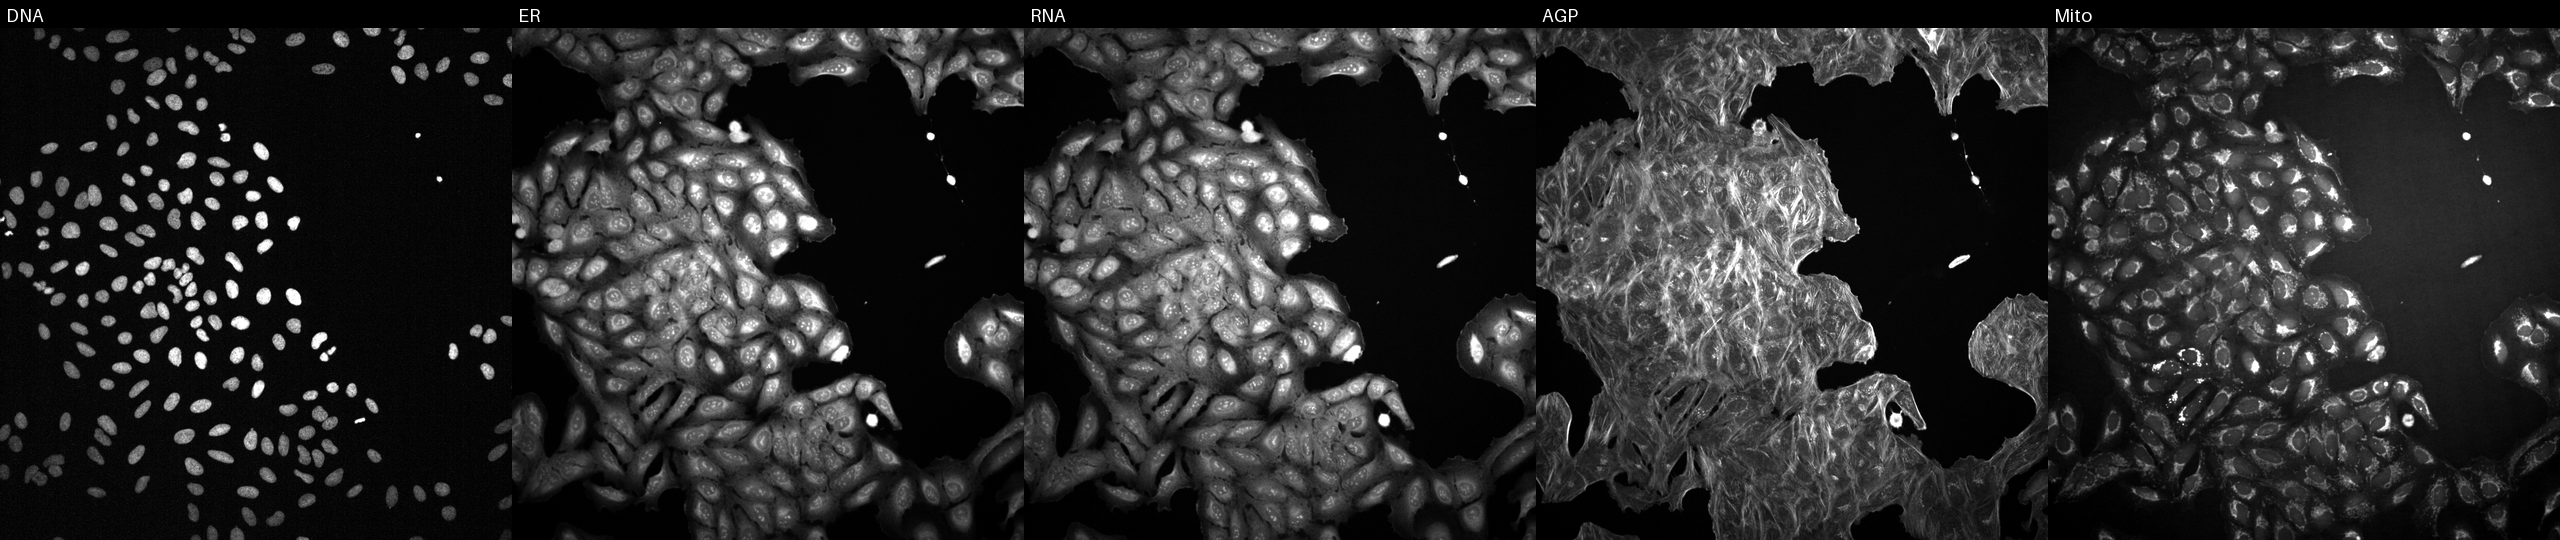
The five panels, left to right, show DNA (nuclei); ER (endoplasmic reticulum); RNA (nucleoli and cytoplasmic RNA); AGP (actin cytoskeleton, Golgi, and plasma membrane); Mito (mitochondria). U2OS osteosarcoma cells treated with DMSO vehicle only (negative control). Cell Painting assay, JUMP-CP dataset.